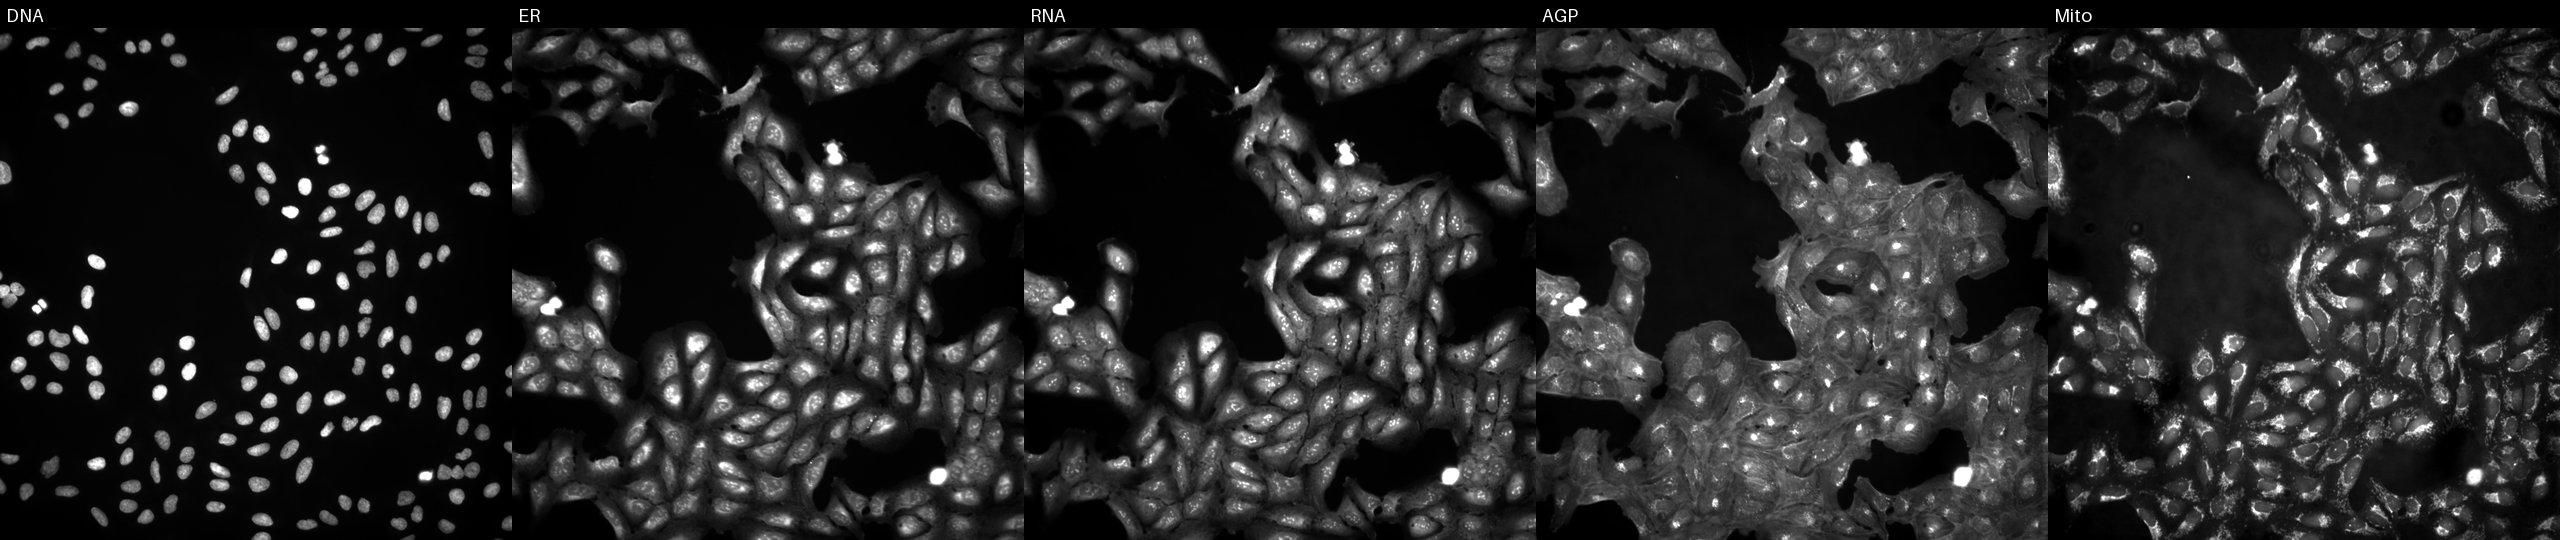
U2OS cells, Cell Painting assay, untreated (empty-well control). Panels show, left to right, DNA, ER, RNA, AGP, and Mito. Each panel is percentile-stretched 16-bit fluorescence.